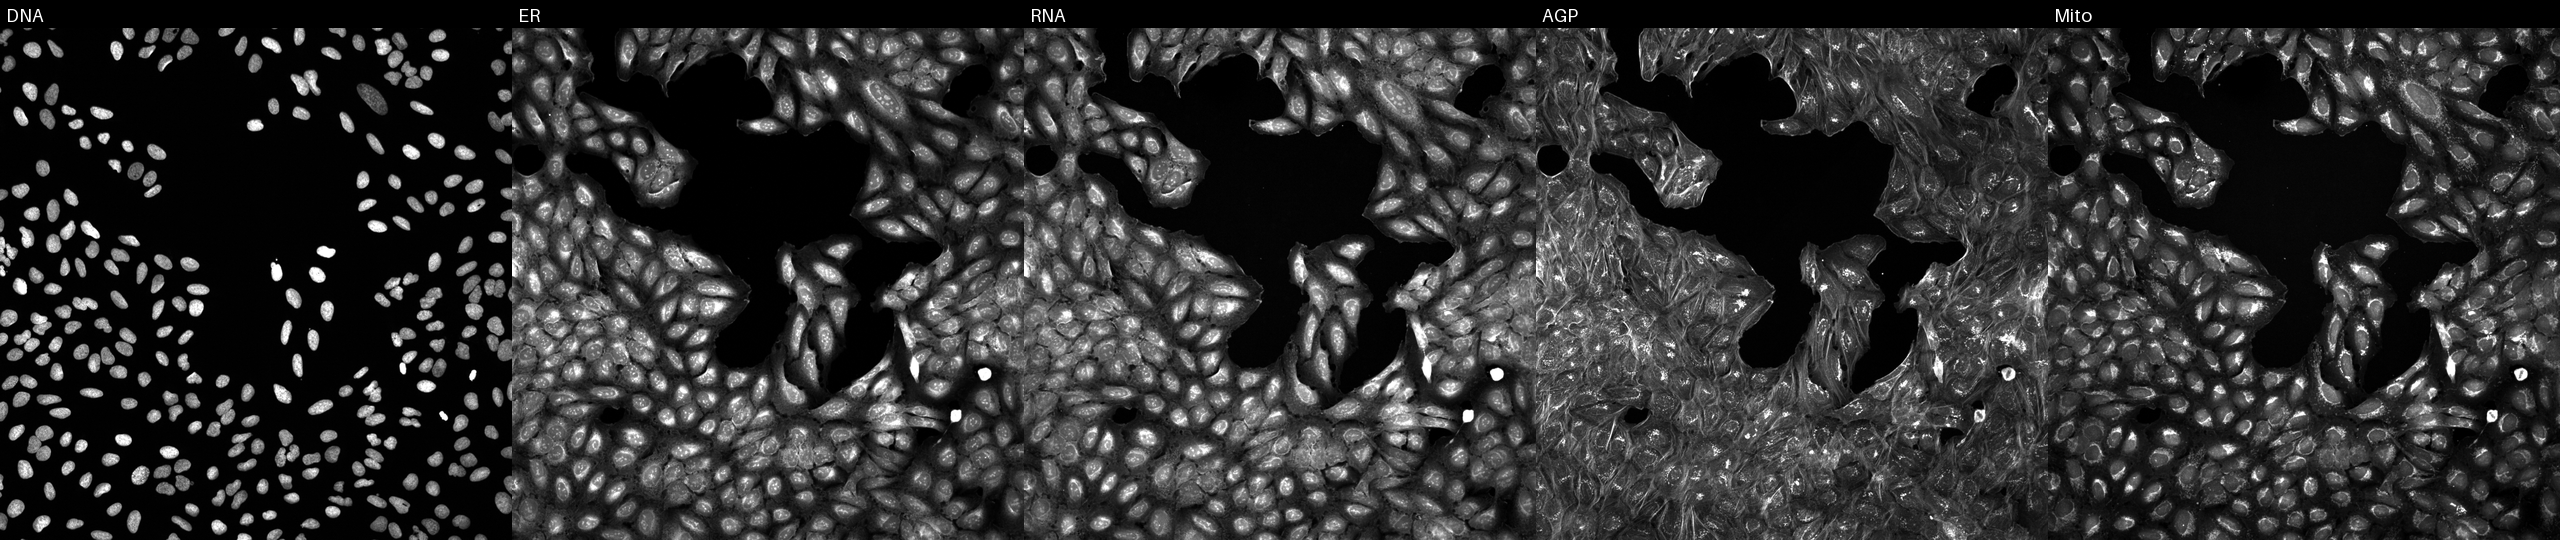
High-content fluorescence microscopy (Cell Painting). Cell line: U2OS. Perturbation: exposed to the positive-control compound quinidine. From left to right: Hoechst 33342, concanavalin A, SYTO 14, phalloidin and WGA, MitoTracker. Source 5, plate APTJUM106, well C24.